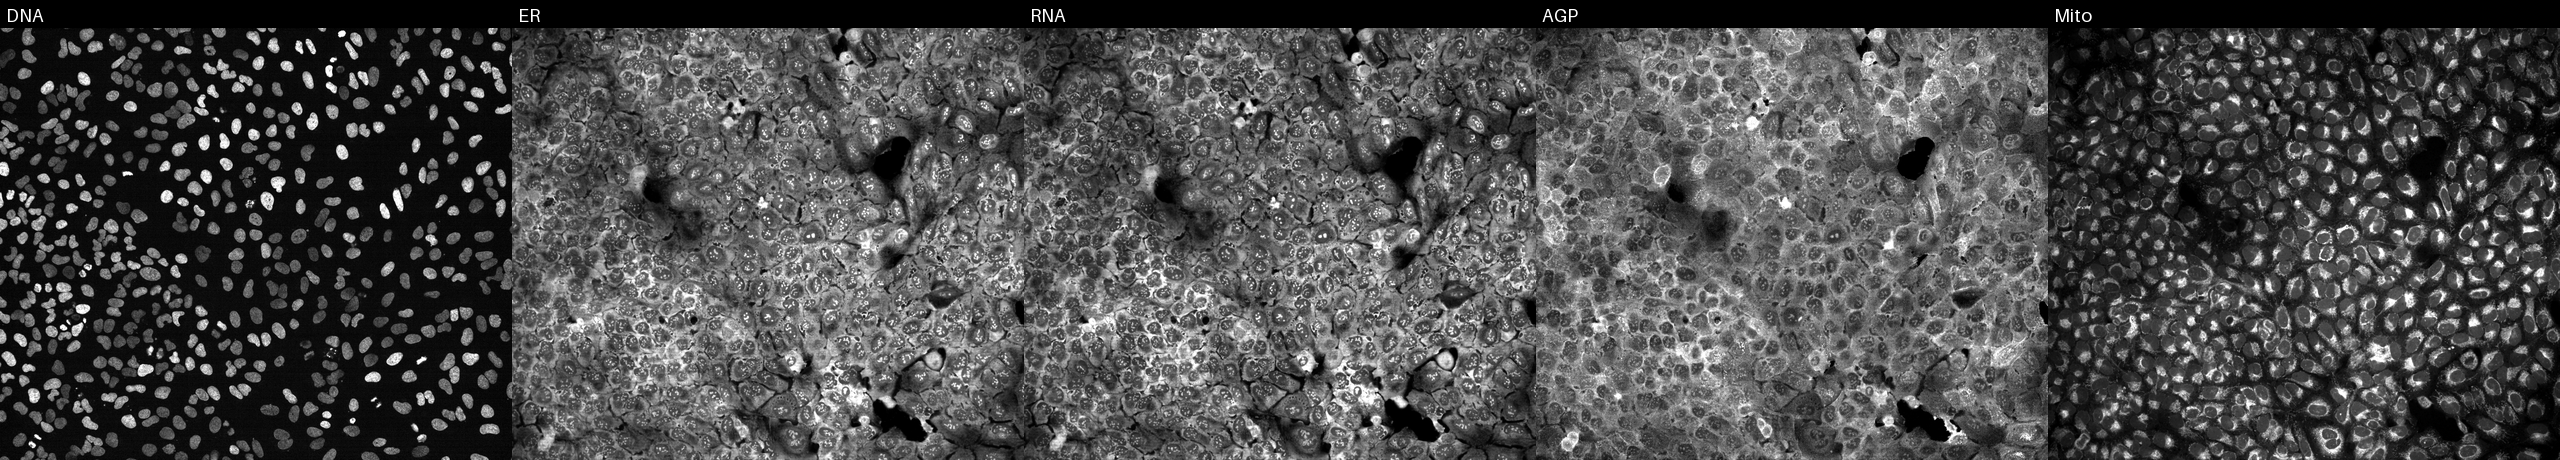
Five-channel Cell Painting image of U2OS cells CRISPR-edited to disrupt HS3ST6 (JUMP id JCP2022_803232). Panels show, left to right, DNA (nuclei); ER (endoplasmic reticulum); RNA (nucleoli and cytoplasmic RNA); AGP (actin cytoskeleton, Golgi, and plasma membrane); Mito (mitochondria).